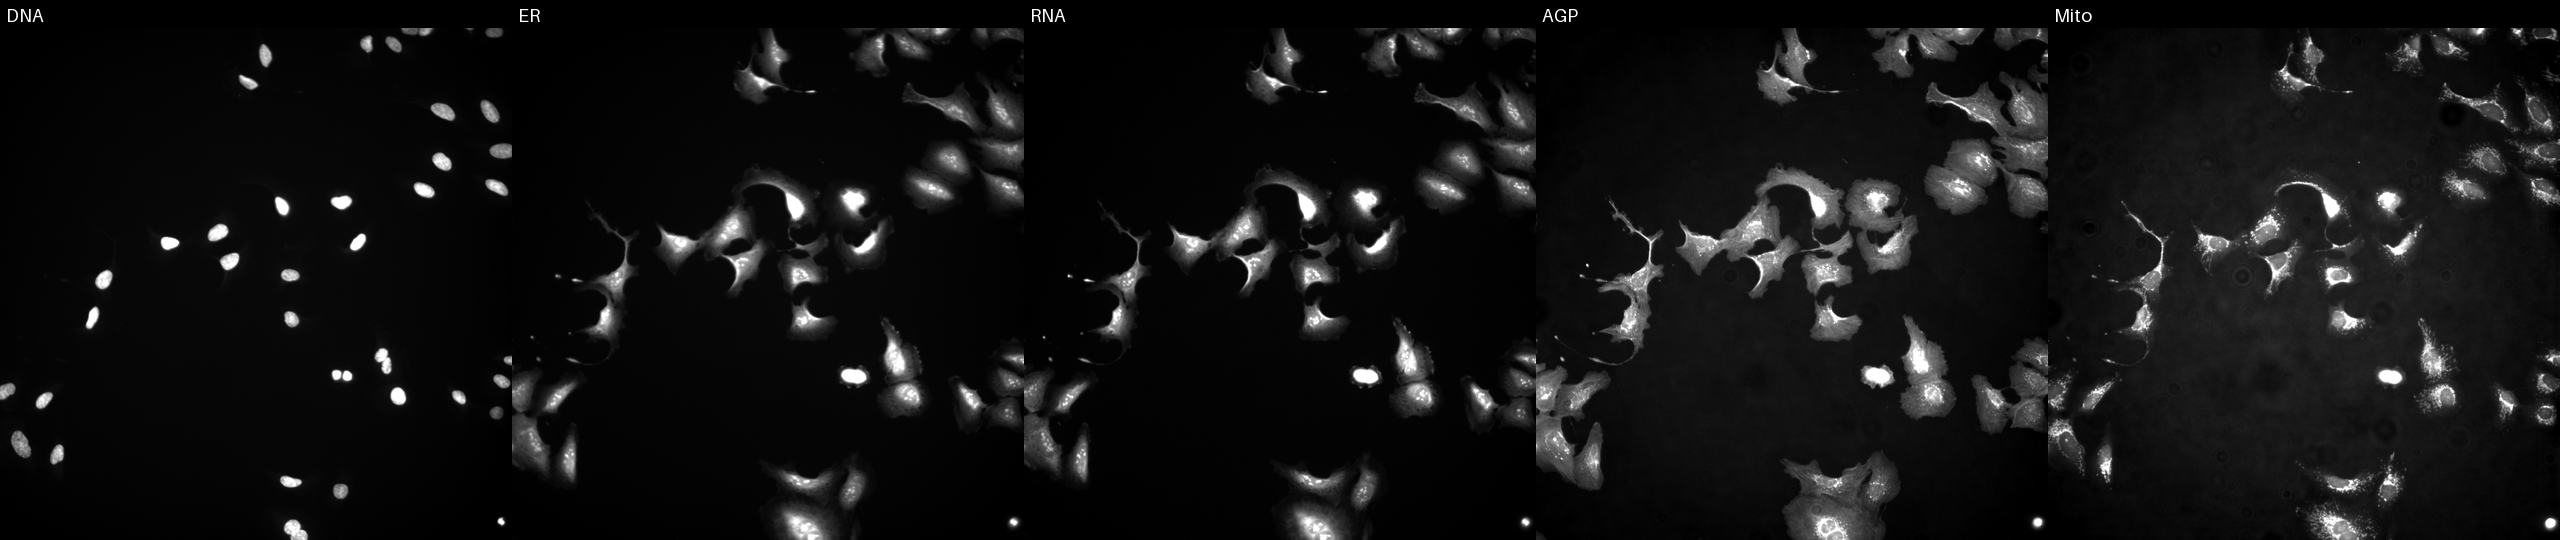
JUMP Cell Painting — ORF plate. U2OS cells with ZNF595 overexpressed (ORF) (JUMP id JCP2022_909029). The five panels, left to right, show DNA (nuclei); ER (endoplasmic reticulum); RNA (nucleoli and cytoplasmic RNA); AGP (actin cytoskeleton, Golgi, and plasma membrane); Mito (mitochondria).